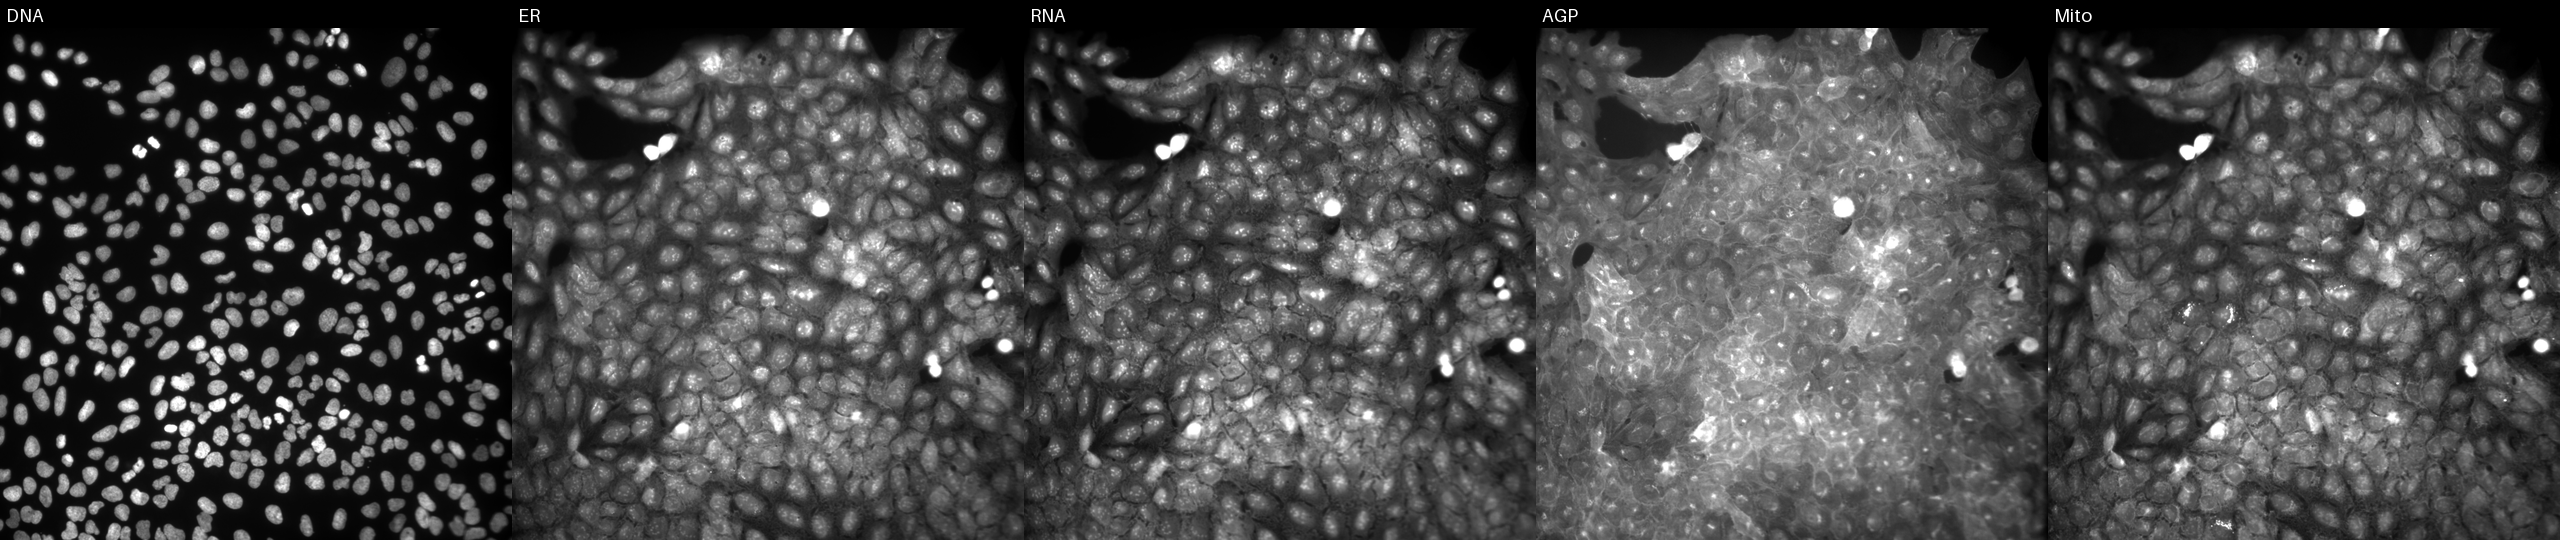
U2OS cells, Cell Painting assay, treated with a small-molecule compound (InChIKey MMOCKXXDRATQLQ-UHFFFAOYSA-N). Channels (left→right): Hoechst 33342, concanavalin A, SYTO 14, phalloidin and WGA, MitoTracker. Each panel is percentile-stretched 16-bit fluorescence.